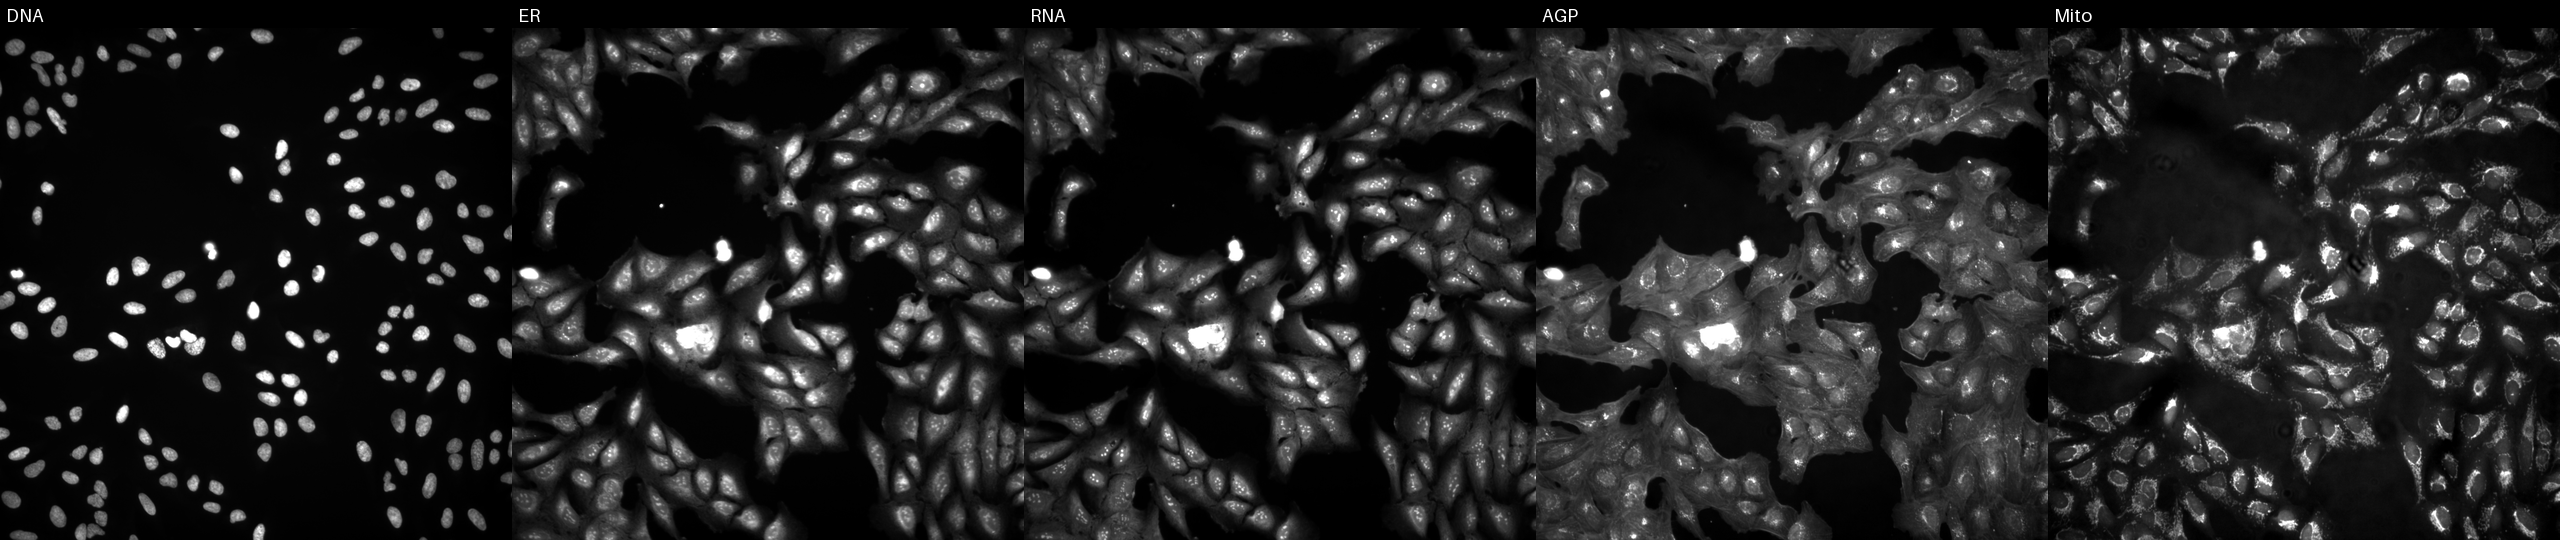
The five panels, left to right, show DNA (nuclei); ER (endoplasmic reticulum); RNA (nucleoli and cytoplasmic RNA); AGP (actin cytoskeleton, Golgi, and plasma membrane); Mito (mitochondria). U2OS osteosarcoma cells in an empty control well (no perturbation) (JUMP id JCP2022_999999). Cell Painting assay, JUMP-CP dataset. Source 4, plate BR00123946, well M07.